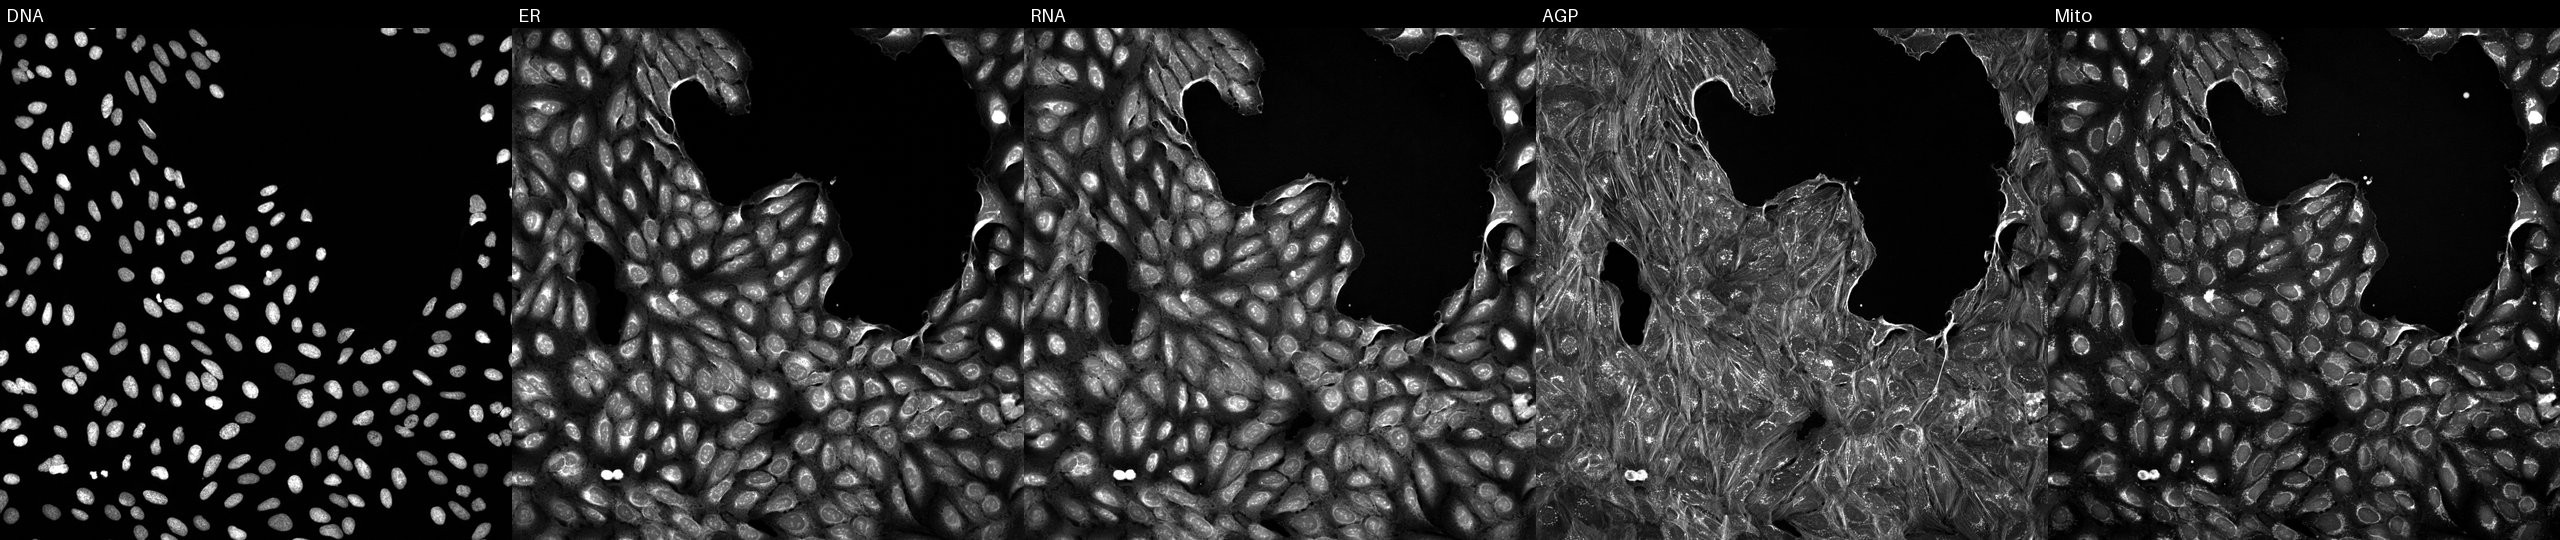
JUMP Cell Painting — TARGET2 plate. U2OS cells exposed to a small-molecule compound (JUMP id JCP2022_001036). Channels (left→right): DNA (nuclei); ER (endoplasmic reticulum); RNA (nucleoli and cytoplasmic RNA); AGP (actin cytoskeleton, Golgi, and plasma membrane); Mito (mitochondria).